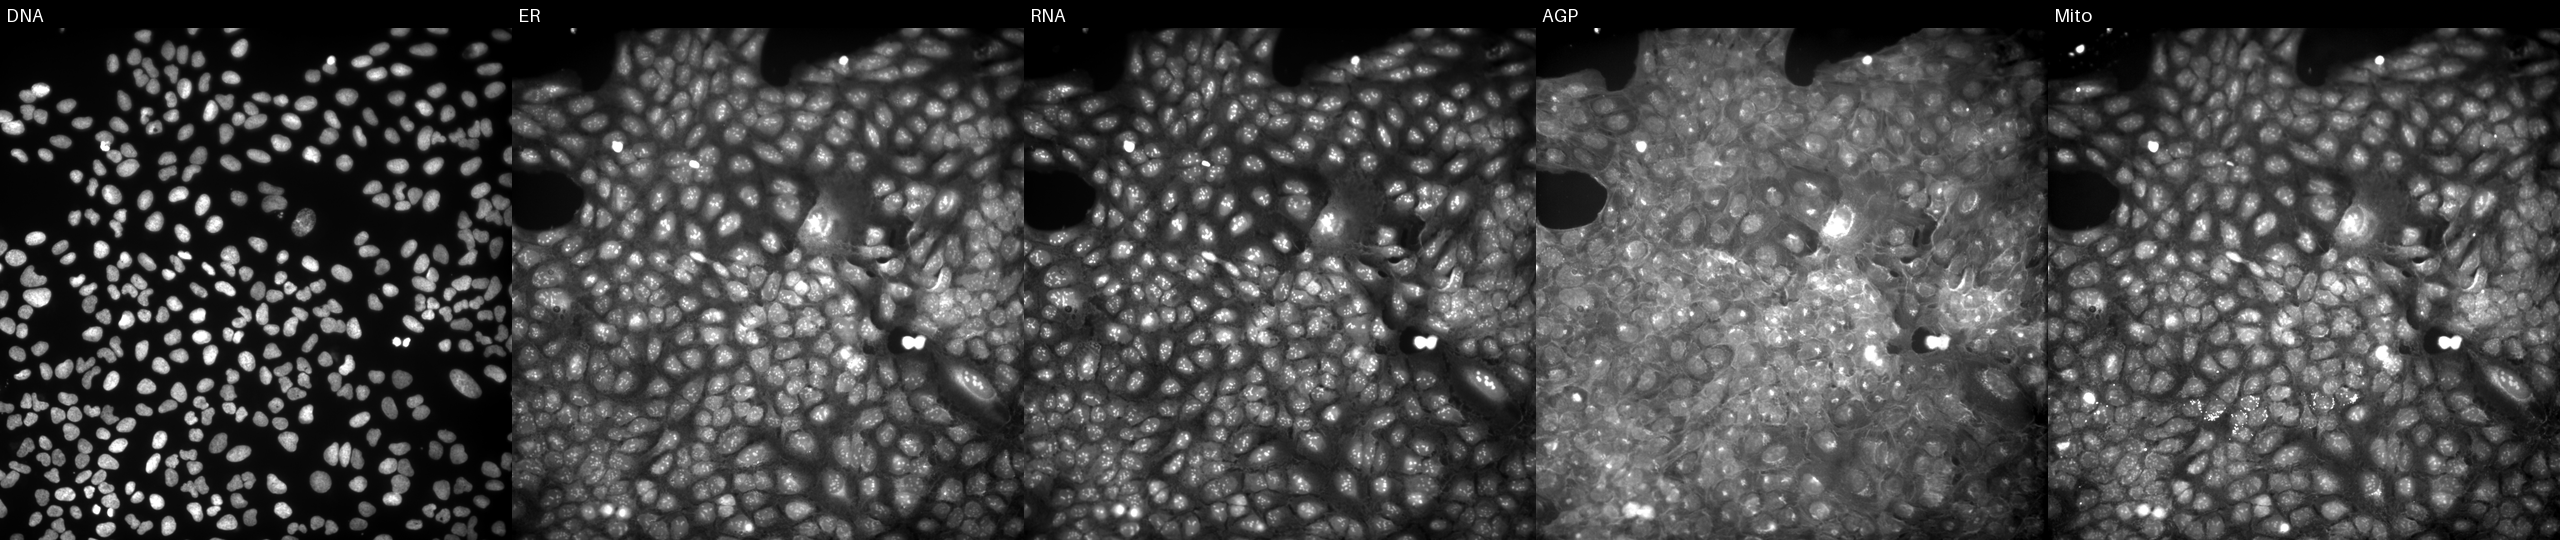
High-content fluorescence microscopy (Cell Painting). Cell line: U2OS. Perturbation: perturbed with a small-molecule compound (InChIKey SOMXFBIWWVVOST-UHFFFAOYSA-N) (JUMP id JCP2022_084591). From left to right: DNA (nuclei); ER (endoplasmic reticulum); RNA (nucleoli and cytoplasmic RNA); AGP (actin cytoskeleton, Golgi, and plasma membrane); Mito (mitochondria). Source 9, plate GR00003381, well AF14.